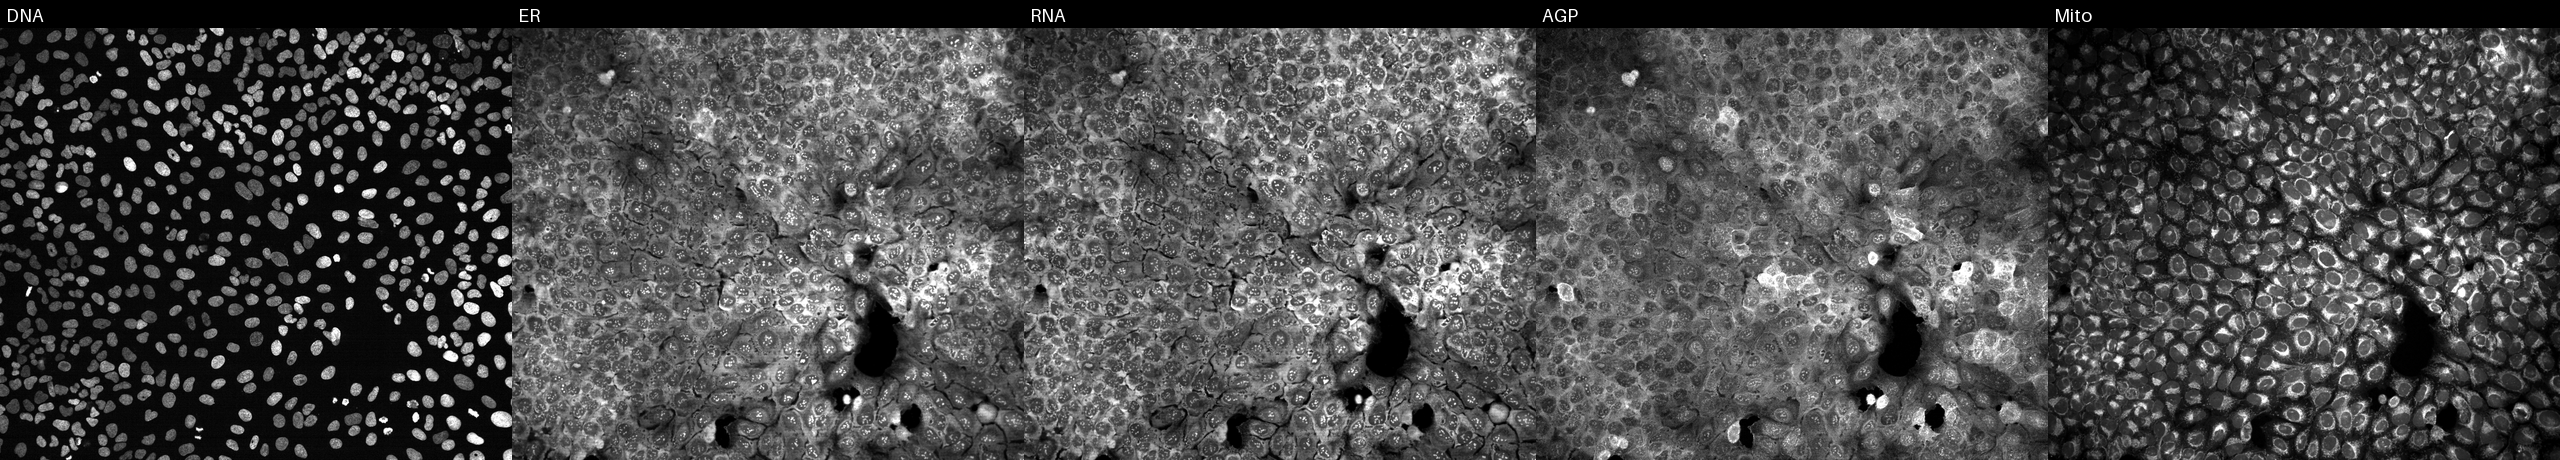
This image strip shows the five Cell Painting channels for a single field of U2OS cells with no CRISPR guide (negative control) (JUMP id JCP2022_800001). The five panels, left to right, show DNA (nuclei); ER (endoplasmic reticulum); RNA (nucleoli and cytoplasmic RNA); AGP (actin cytoskeleton, Golgi, and plasma membrane); Mito (mitochondria). Source 13, plate CP-CC9-R4-03, well P03.